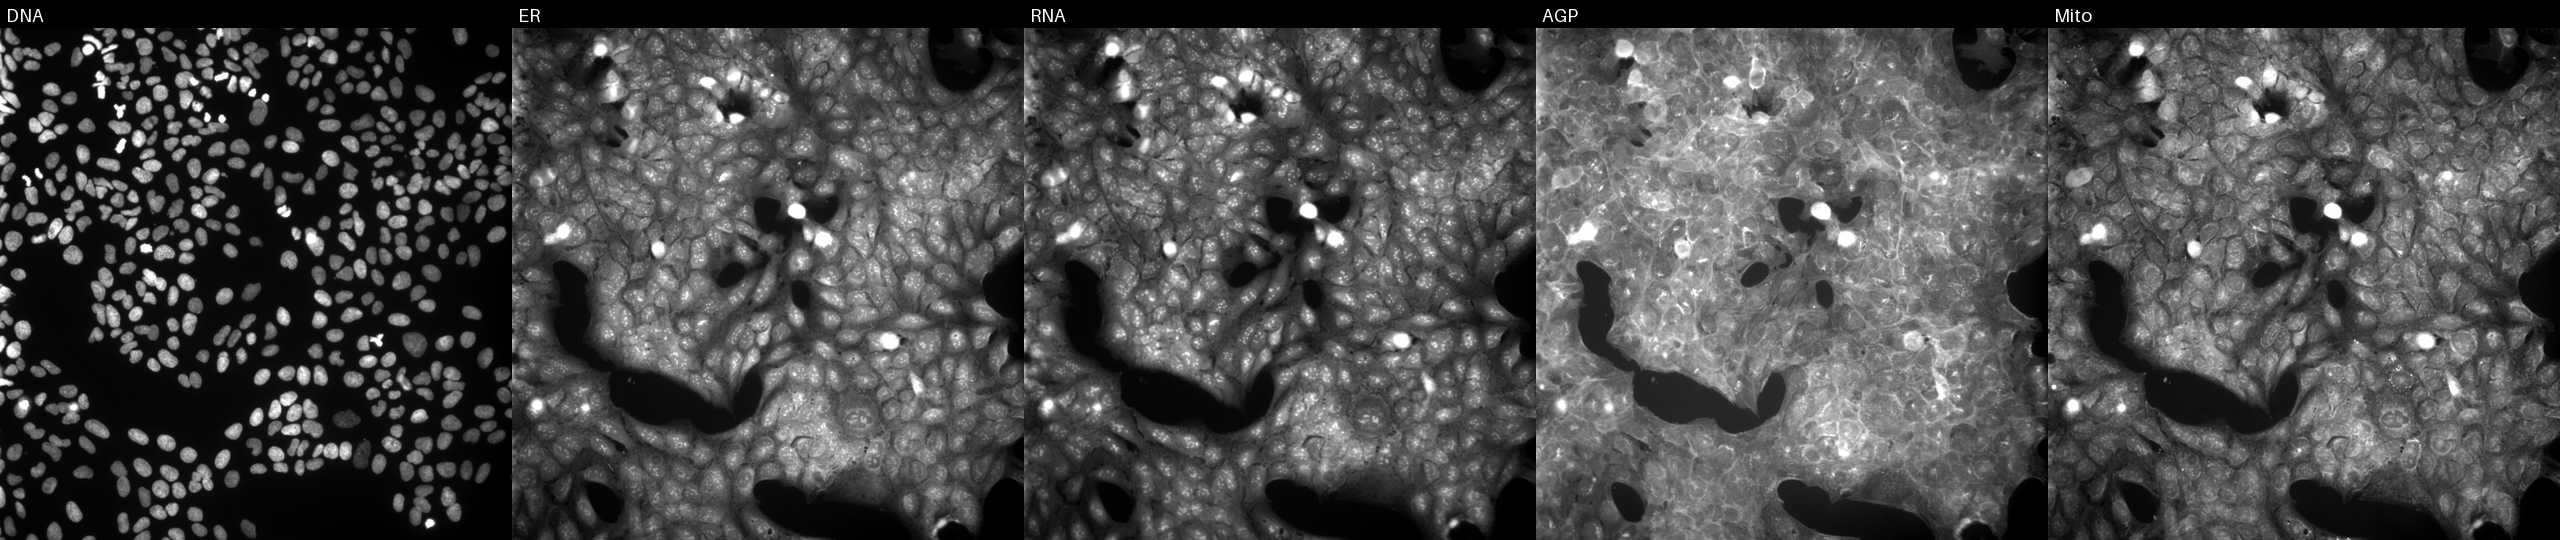
Five-channel Cell Painting image of U2OS cells exposed to a small-molecule compound [SMILES: c1ccc(-c2[nH]ncc2-c2ccnc3ccccc23)nc1]. From left to right: DNA, ER, RNA, AGP, and Mito.